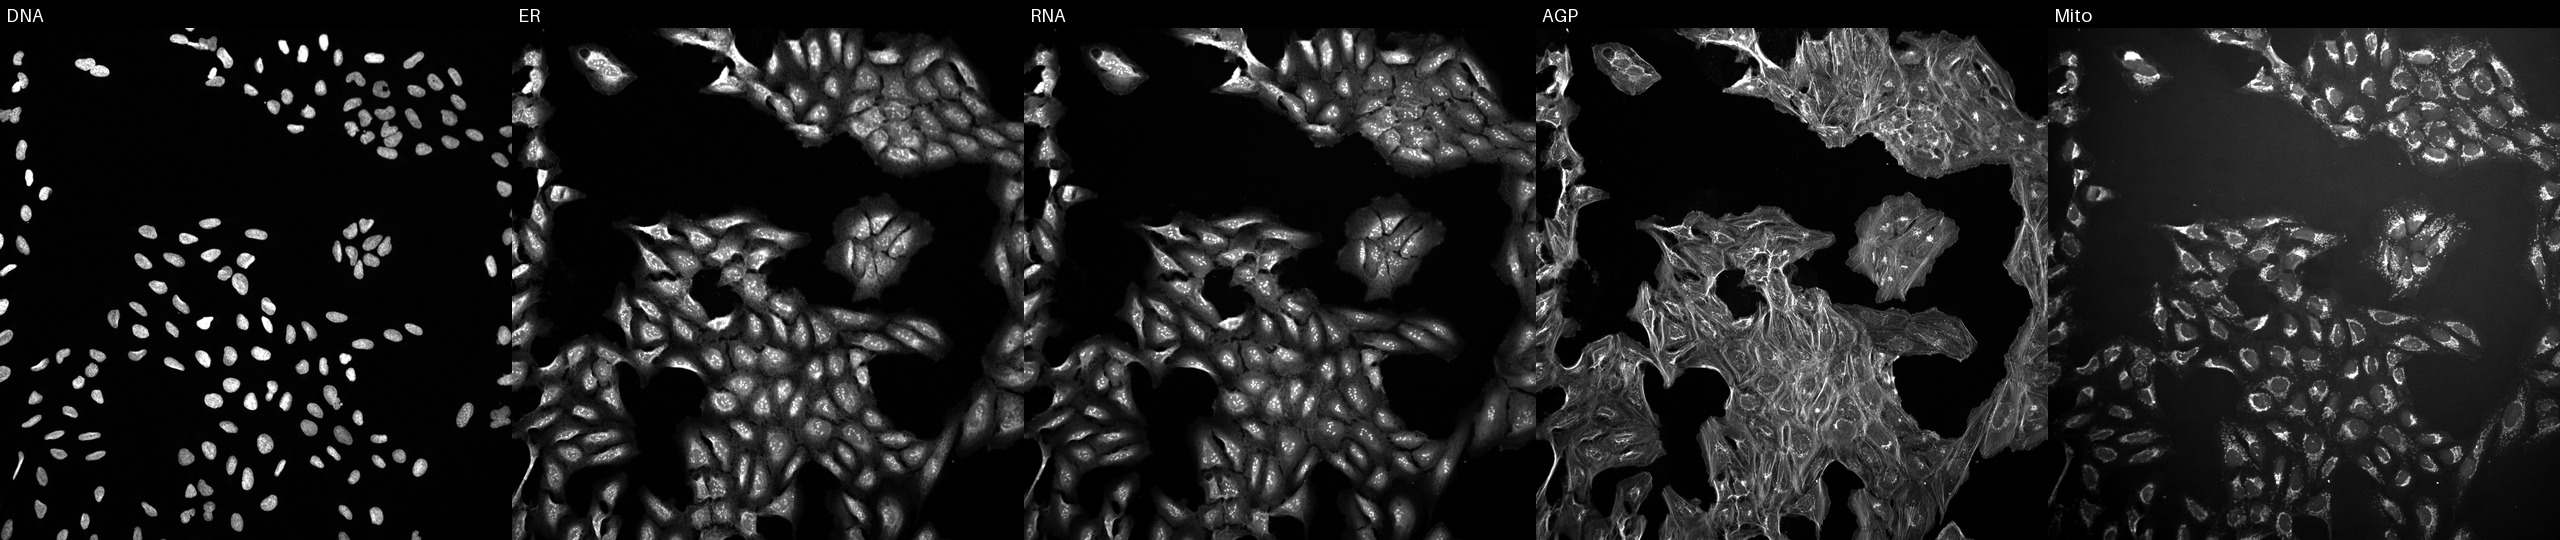
From left to right: Hoechst 33342, concanavalin A, SYTO 14, phalloidin and WGA, MitoTracker. U2OS osteosarcoma cells perturbed with a small-molecule compound (InChIKey IFIUFCJFLGCQPH-UHFFFAOYSA-N). Cell Painting assay, JUMP-CP dataset. Source 10, plate Dest210726-160150, well G17.